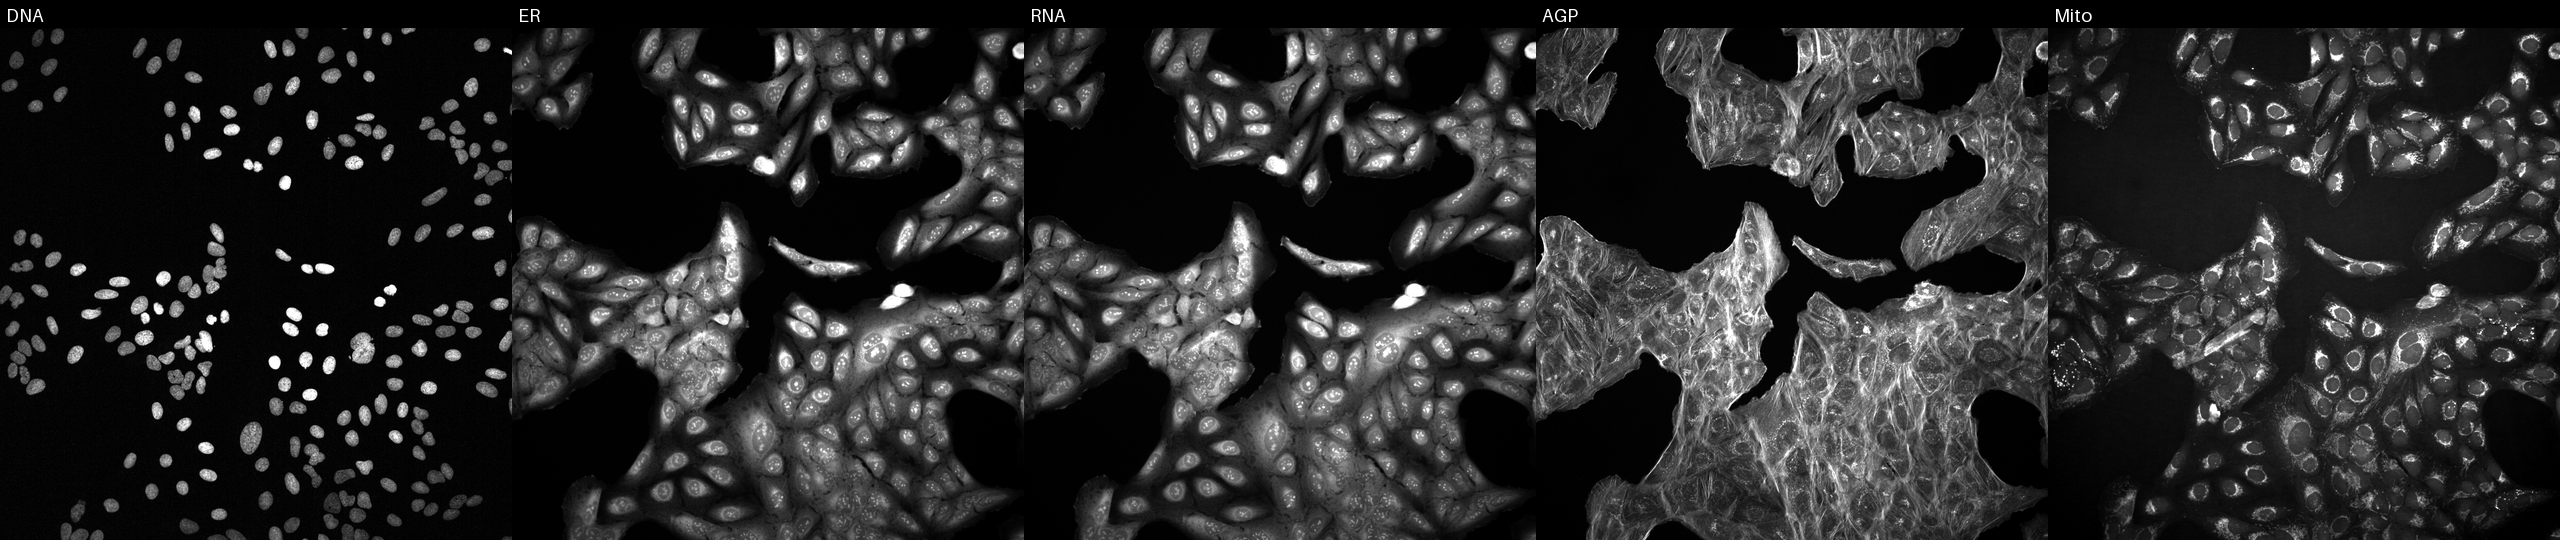
JUMP Cell Painting — COMPOUND plate. U2OS cells treated with a small-molecule compound (InChIKey CYNFKPFPZBYVMN-UHFFFAOYSA-N). Channels (left→right): Hoechst 33342, concanavalin A, SYTO 14, phalloidin and WGA, MitoTracker.